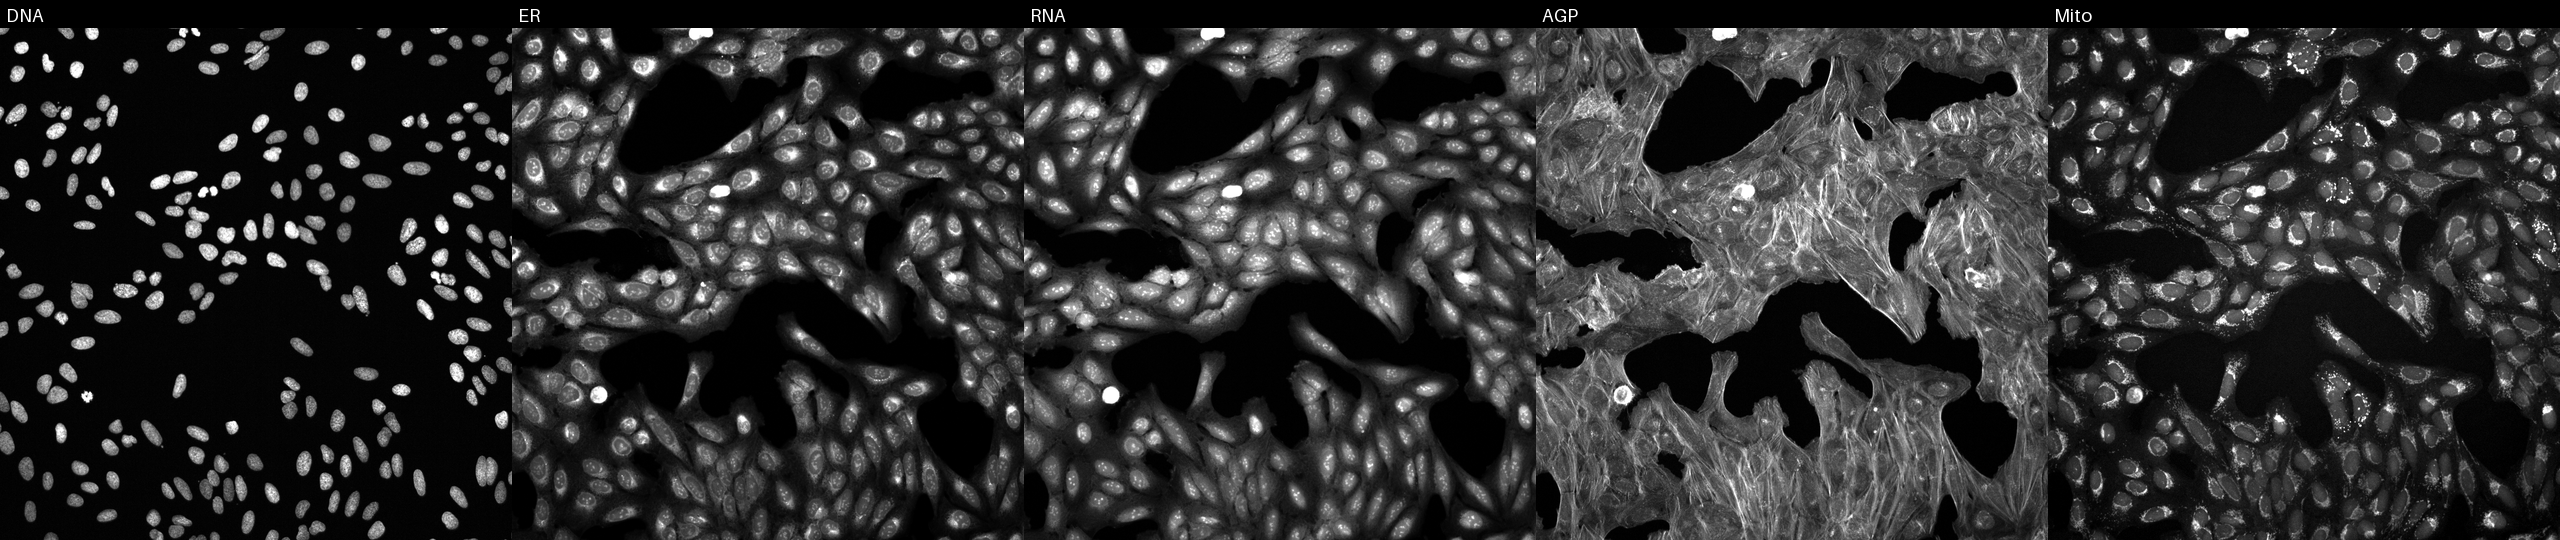
JUMP Cell Painting — TARGET2 plate. U2OS cells perturbed with a small-molecule compound (InChIKey LXANPKRCLVQAOG-UHFFFAOYSA-N) [SMILES: O=C1NC(=O)C2(CCOc3ccc(F)cc32)N1]. Panels show, left to right, DNA, ER, RNA, AGP, and Mito.